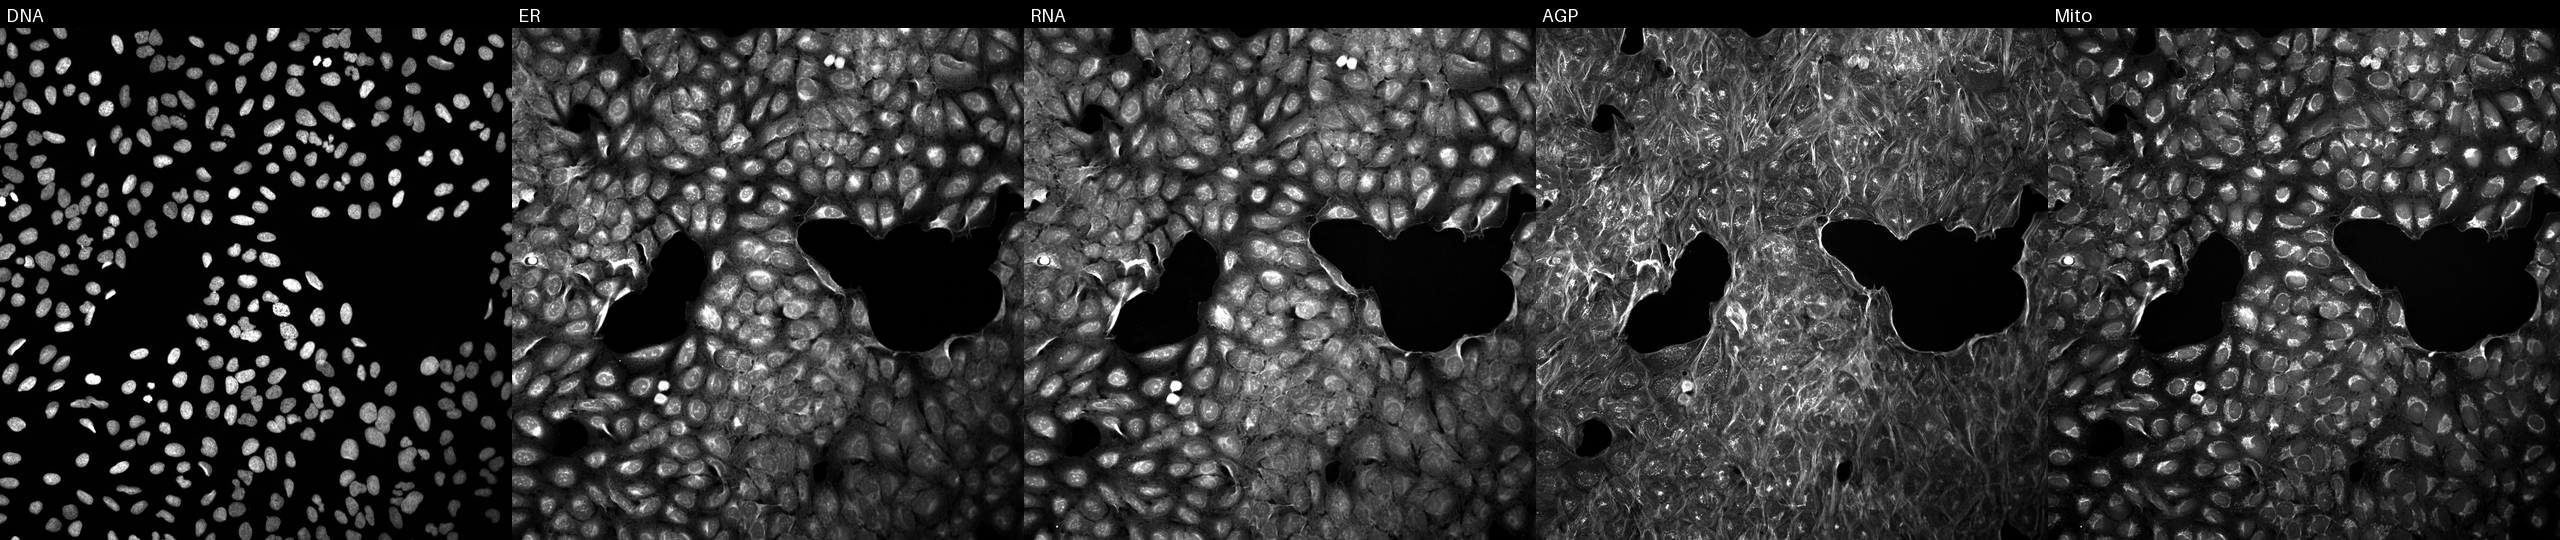
U2OS cells, Cell Painting assay, treated with a small-molecule compound (JUMP id JCP2022_041139). From left to right: DNA, ER, RNA, AGP, and Mito. Each panel is percentile-stretched 16-bit fluorescence. Source 5, plate ACPJUM012, well M22.